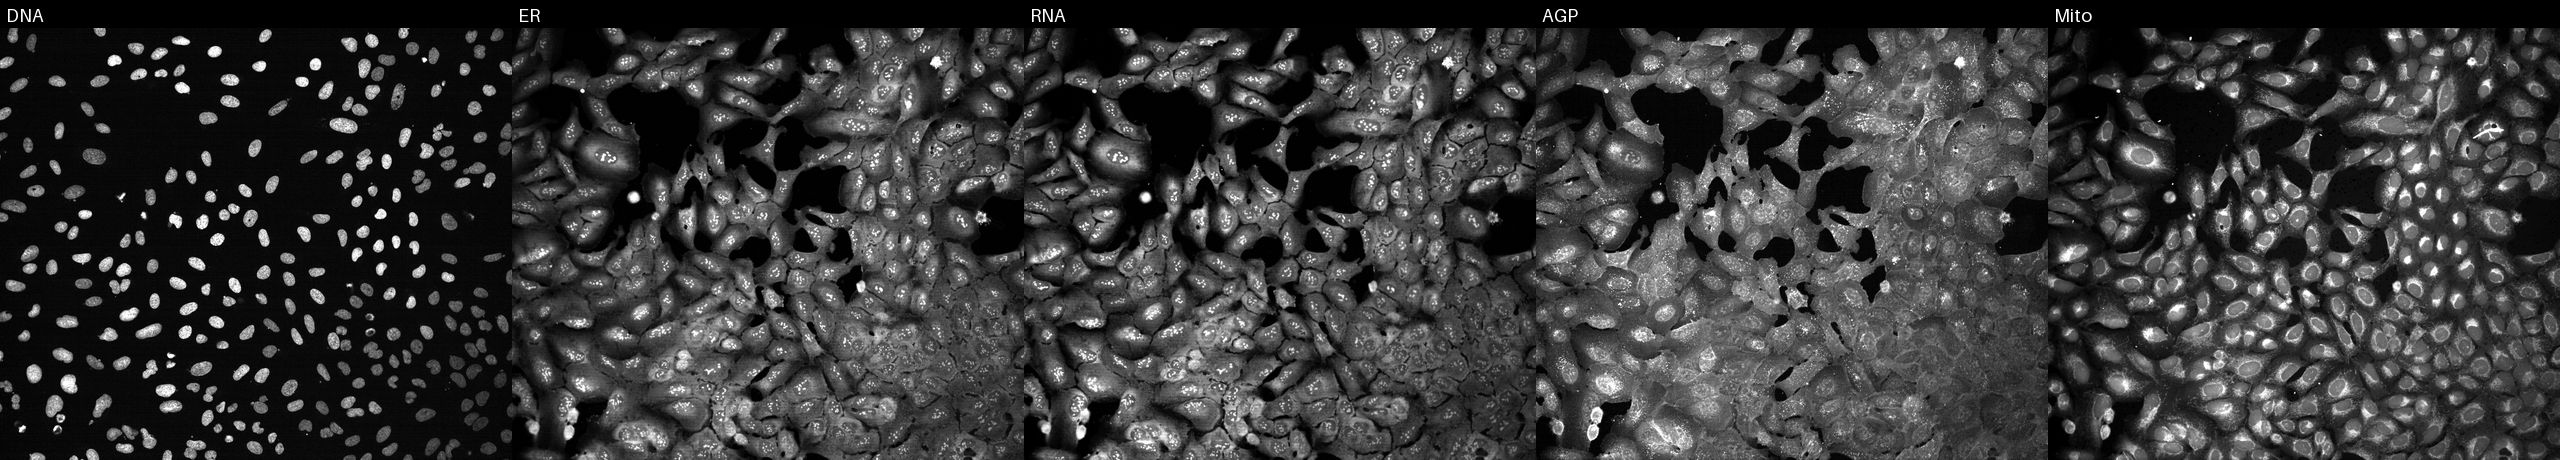
Five-channel Cell Painting image of U2OS cells CRISPR-edited to disrupt ADH1C. Panels show, left to right, Hoechst 33342, concanavalin A, SYTO 14, phalloidin and WGA, MitoTracker.